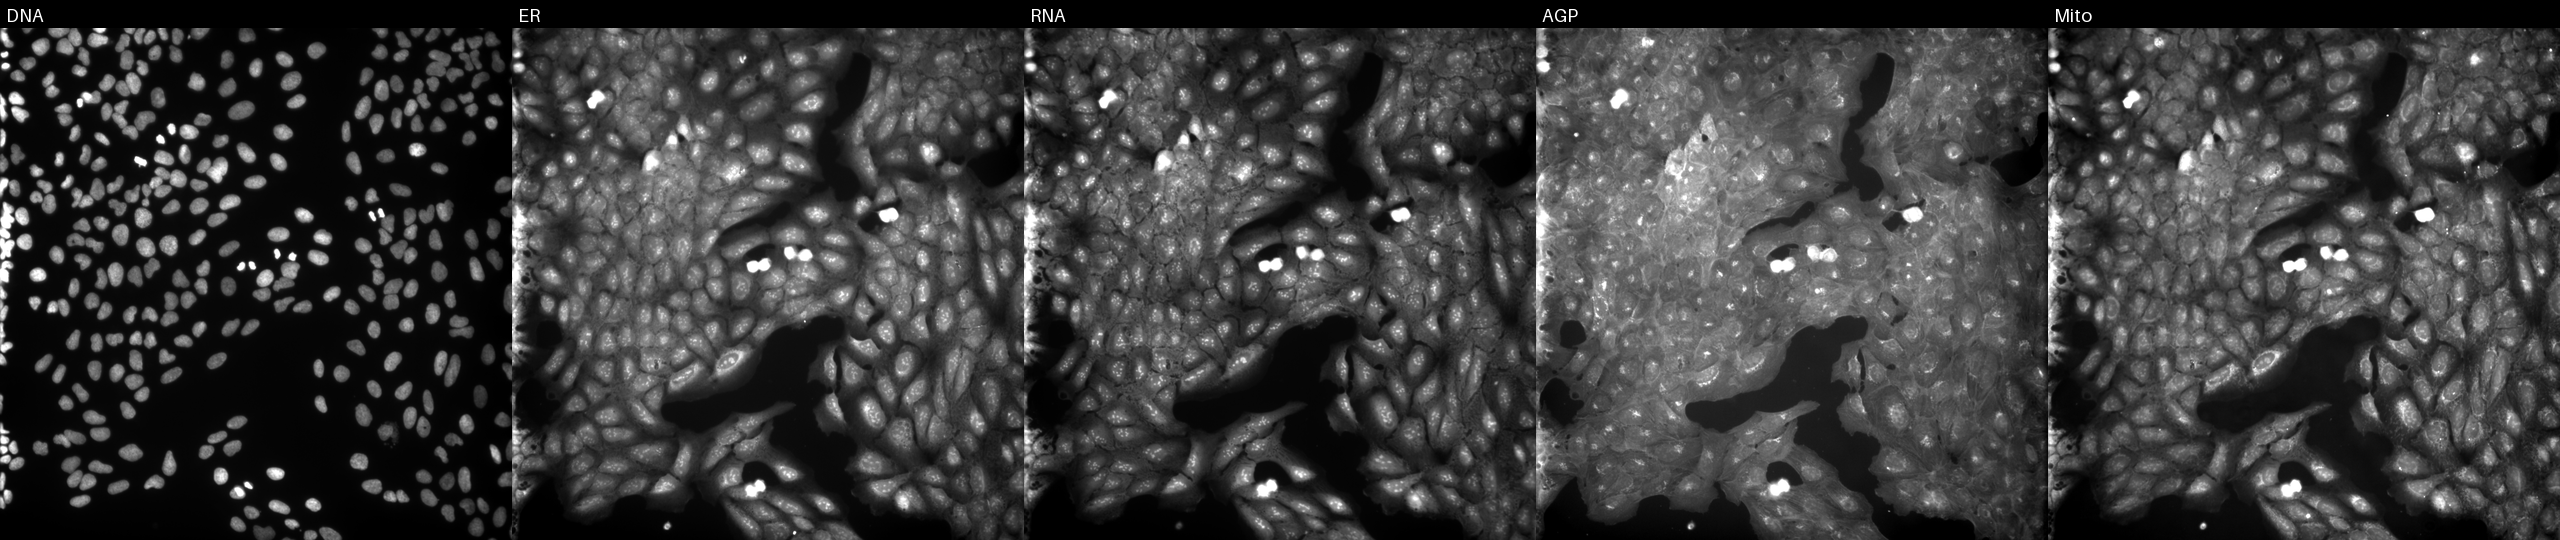
JUMP Cell Painting — COMPOUND plate. U2OS cells treated with a small-molecule compound (InChIKey BVNVSFIWPXOPDU-UHFFFAOYSA-N). Channels (left→right): DNA (nuclei); ER (endoplasmic reticulum); RNA (nucleoli and cytoplasmic RNA); AGP (actin cytoskeleton, Golgi, and plasma membrane); Mito (mitochondria). Source 9, plate GR00003381, well C20.